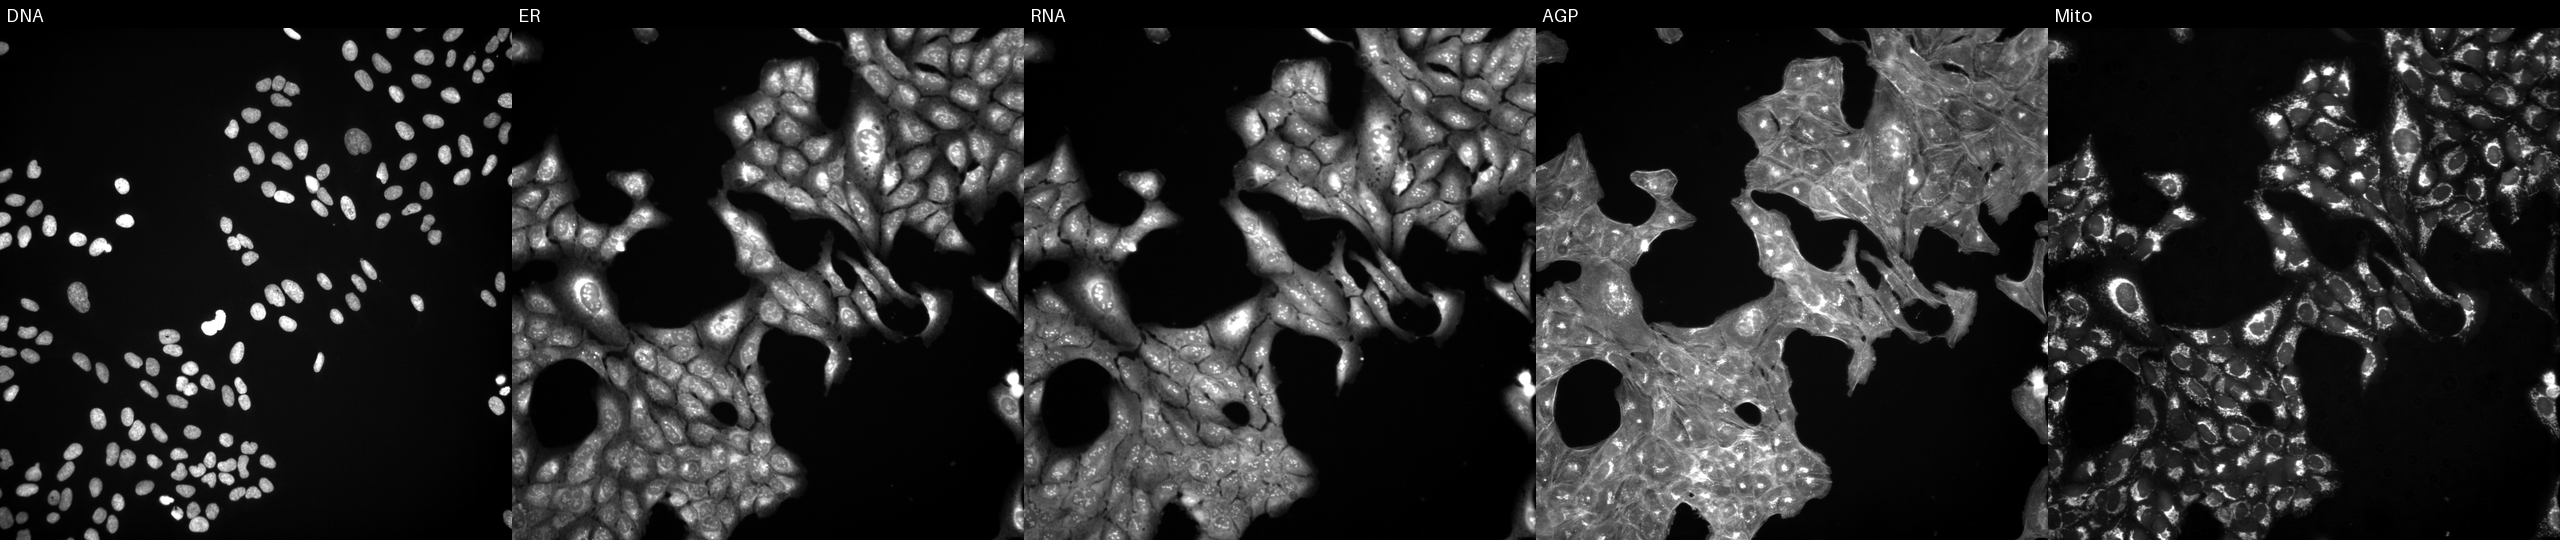
The five panels, left to right, show Hoechst 33342, concanavalin A, SYTO 14, phalloidin and WGA, MitoTracker. U2OS osteosarcoma cells treated with a small-molecule compound. Cell Painting assay, JUMP-CP dataset. Source 3, plate JCPQC051, well M17.